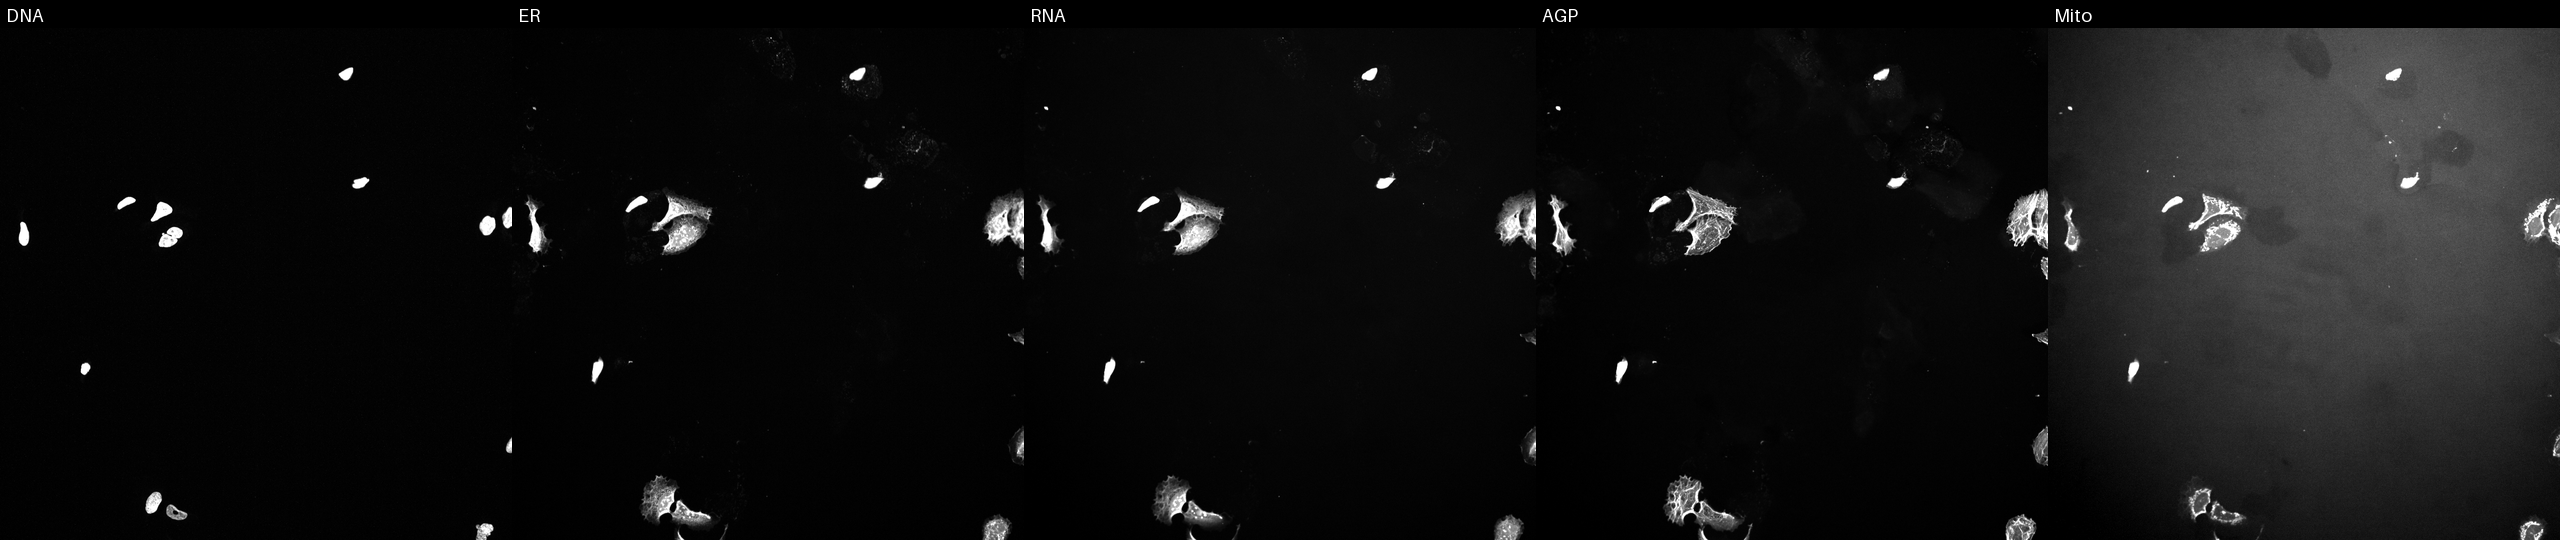
This image strip shows the five Cell Painting channels for a single field of U2OS cells exposed to a small-molecule compound (InChIKey CWHUFRVAEUJCEF-UHFFFAOYSA-N). Channels (left→right): Hoechst 33342, concanavalin A, SYTO 14, phalloidin and WGA, MitoTracker.